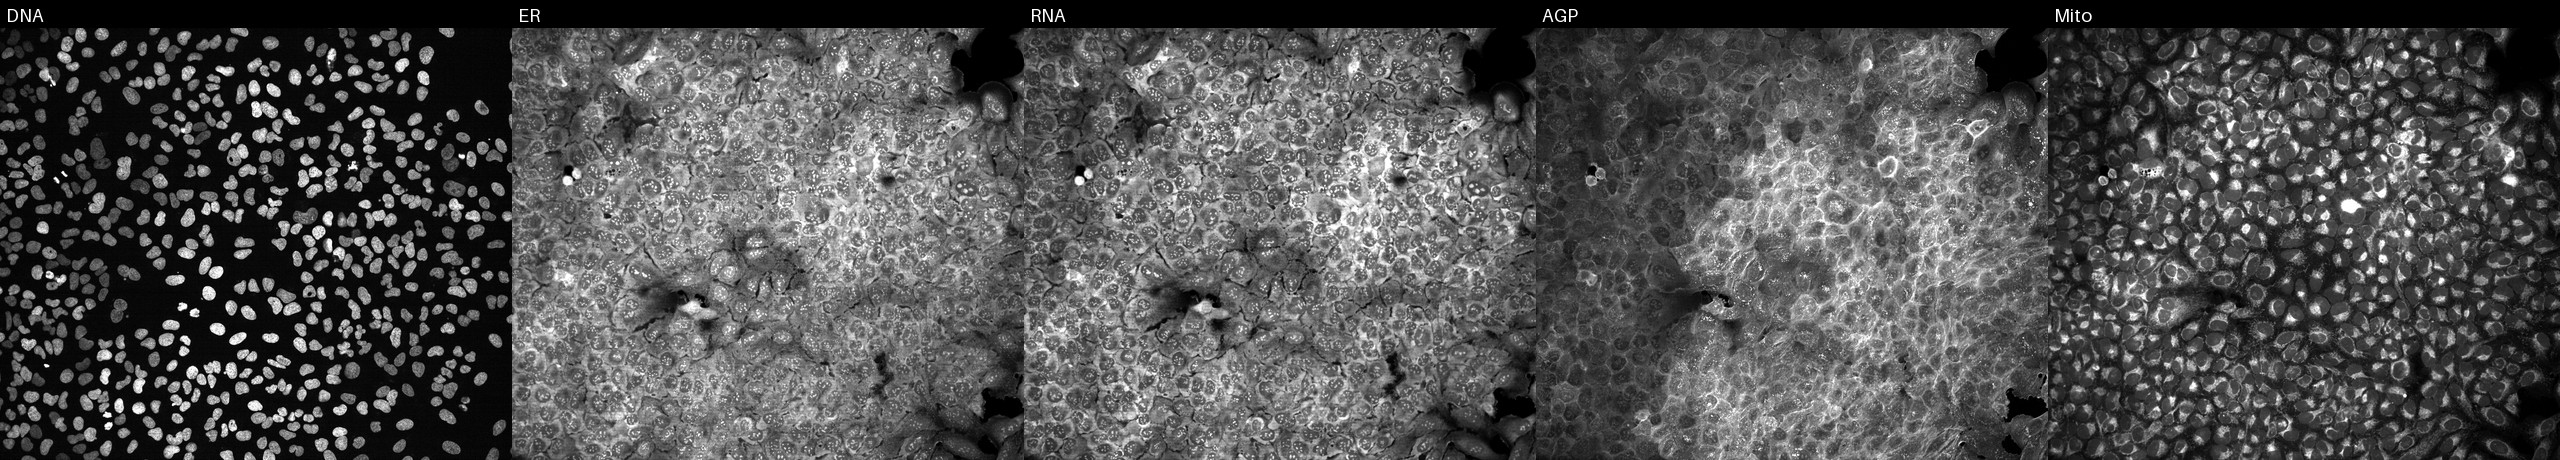
Five-channel Cell Painting image of U2OS cells following CRISPR knockout of DPP6. Panels show, left to right, Hoechst 33342, concanavalin A, SYTO 14, phalloidin and WGA, MitoTracker. Source 13, plate CP-CC9-R6-19, well K22.